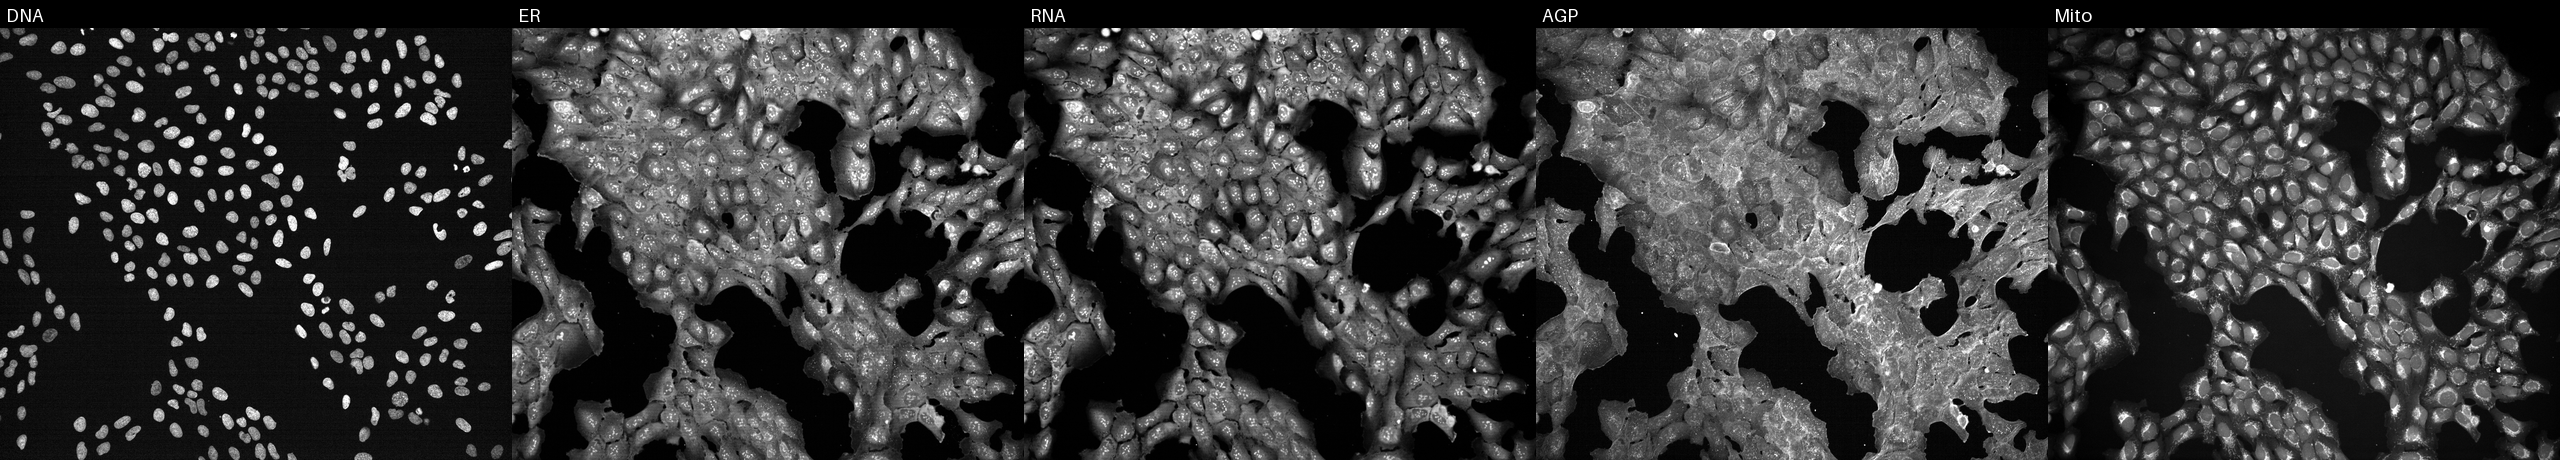
This image strip shows the five Cell Painting channels for a single field of U2OS cells treated with DMSO vehicle only (negative control) (JUMP id JCP2022_033924). From left to right: DNA, ER, RNA, AGP, and Mito.